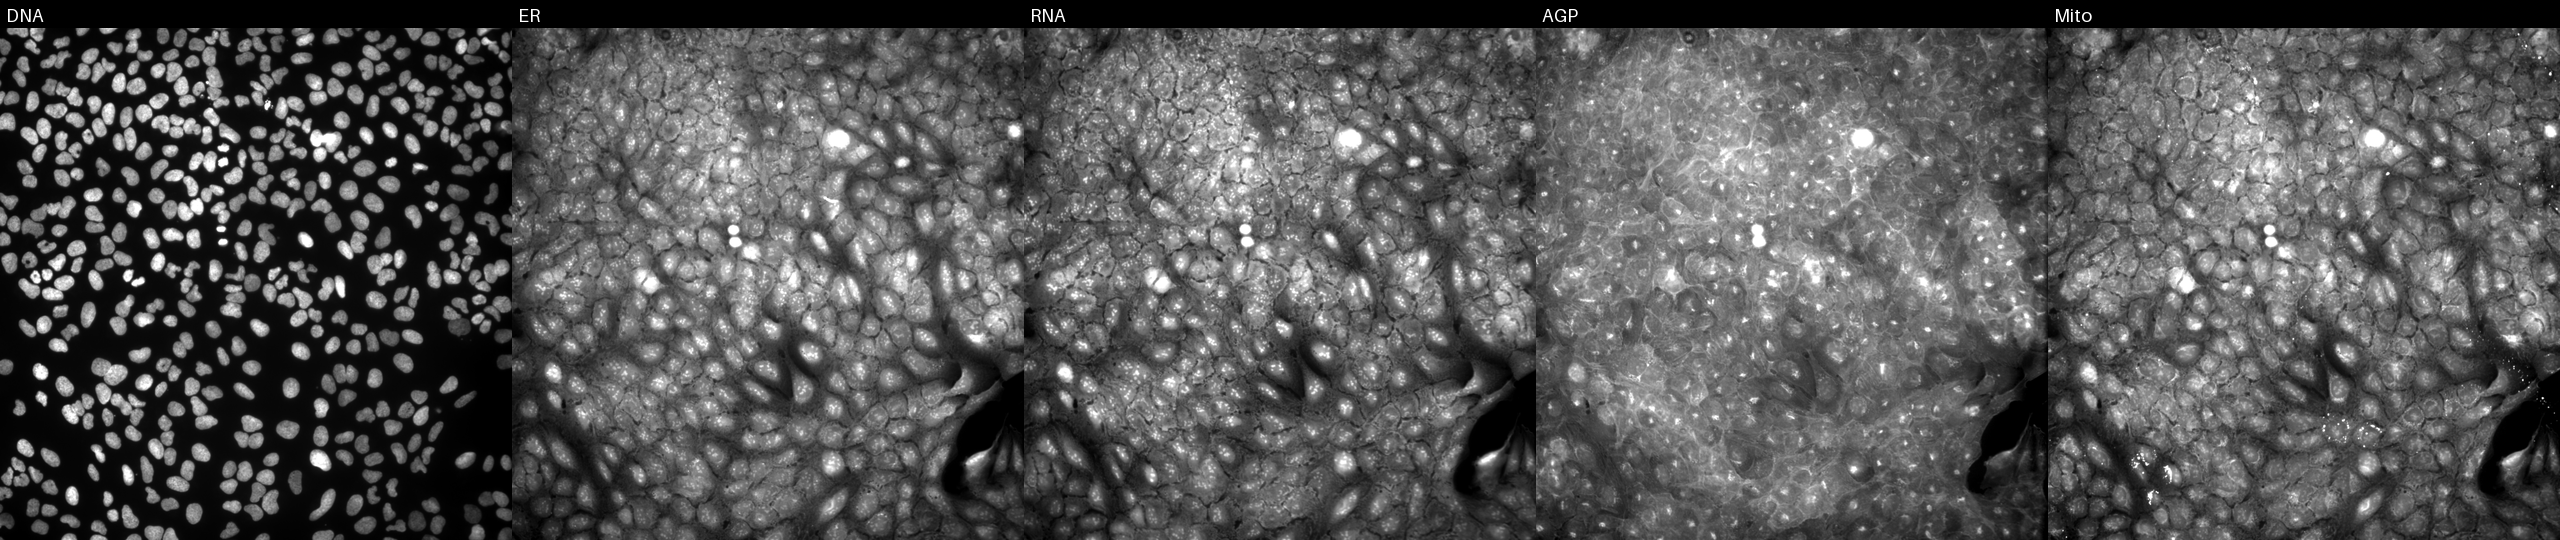
High-content fluorescence microscopy (Cell Painting). Cell line: U2OS. Perturbation: treated with a small-molecule compound (InChIKey YHVRQPXORKMKEG-UHFFFAOYSA-N) [SMILES: CCOc1nc(=NC(=O)NS(=O)(=O)c2ccccc2Cl)nc(C)[nH]1] (JUMP id JCP2022_108544). Panels show, left to right, Hoechst 33342, concanavalin A, SYTO 14, phalloidin and WGA, MitoTracker.